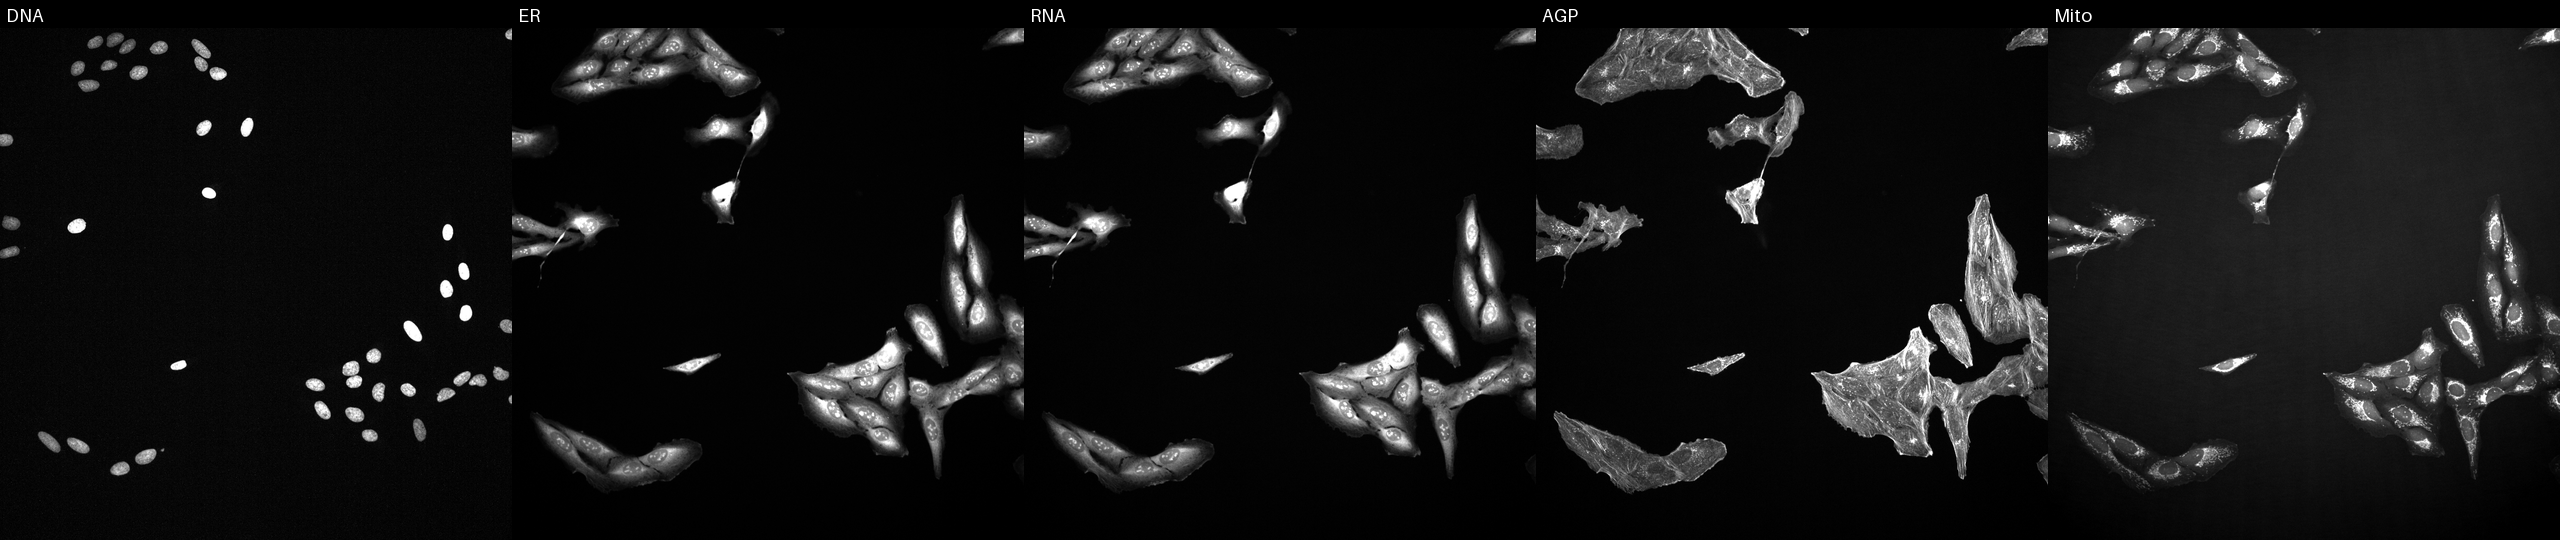
U2OS cells, Cell Painting assay, exposed to a small-molecule compound (InChIKey XEYBRNLFEZDVAW-UHFFFAOYSA-N). Panels show, left to right, Hoechst 33342, concanavalin A, SYTO 14, phalloidin and WGA, MitoTracker. Each panel is percentile-stretched 16-bit fluorescence. Source 2, plate 1053597936, well A14.